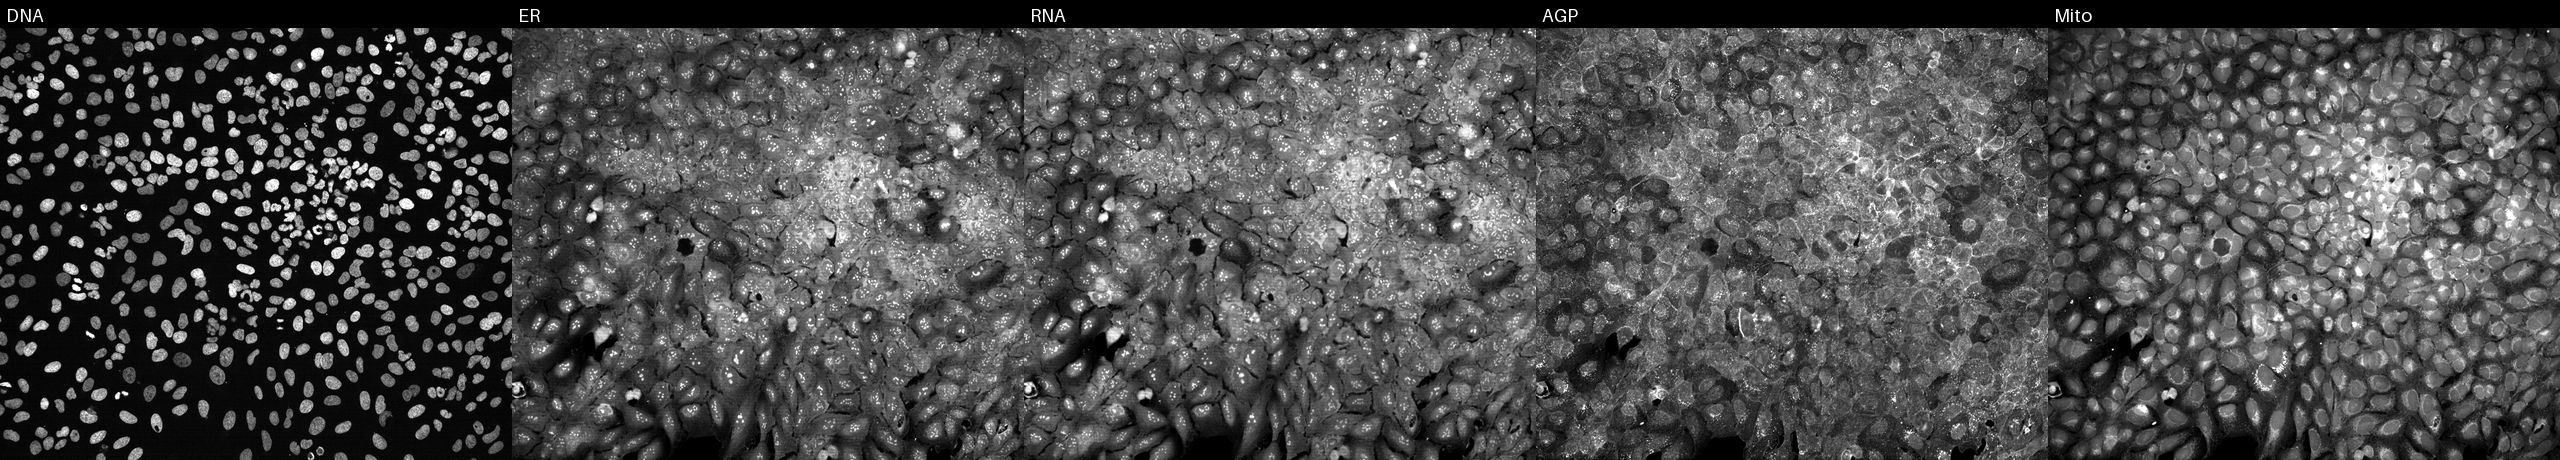
Channels (left→right): DNA (nuclei); ER (endoplasmic reticulum); RNA (nucleoli and cytoplasmic RNA); AGP (actin cytoskeleton, Golgi, and plasma membrane); Mito (mitochondria). U2OS osteosarcoma cells following CRISPR knockout of PLOD3 (JUMP id JCP2022_805271). Cell Painting assay, JUMP-CP dataset. Source 13, plate CP-CC9-R1-01, well E11.